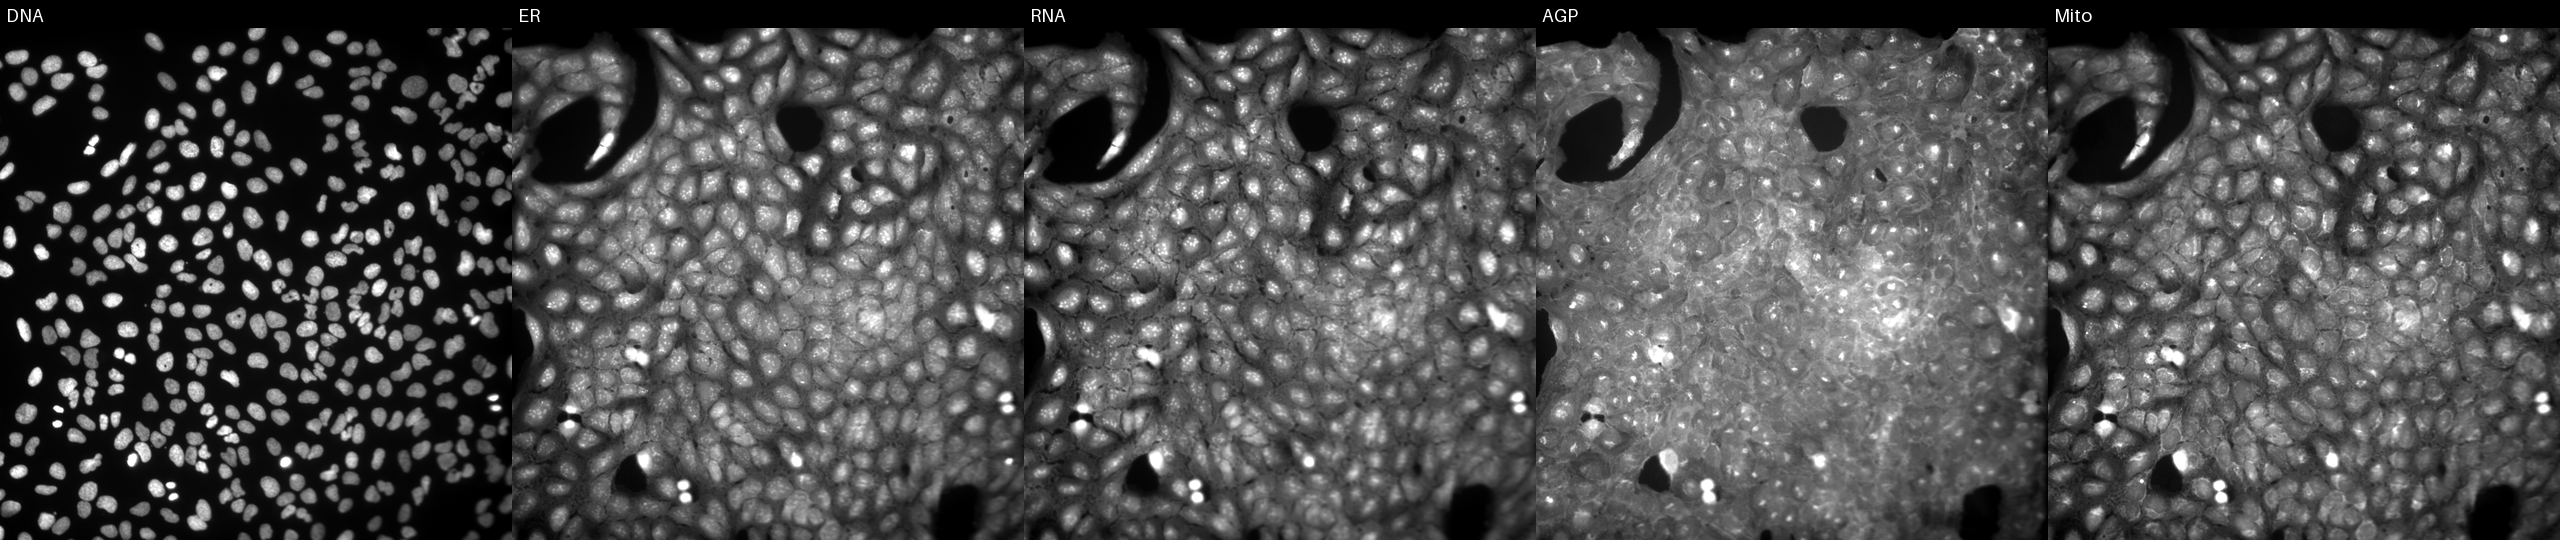
This image strip shows the five Cell Painting channels for a single field of U2OS cells exposed to a small-molecule compound (JUMP id JCP2022_020840). From left to right: Hoechst 33342, concanavalin A, SYTO 14, phalloidin and WGA, MitoTracker.